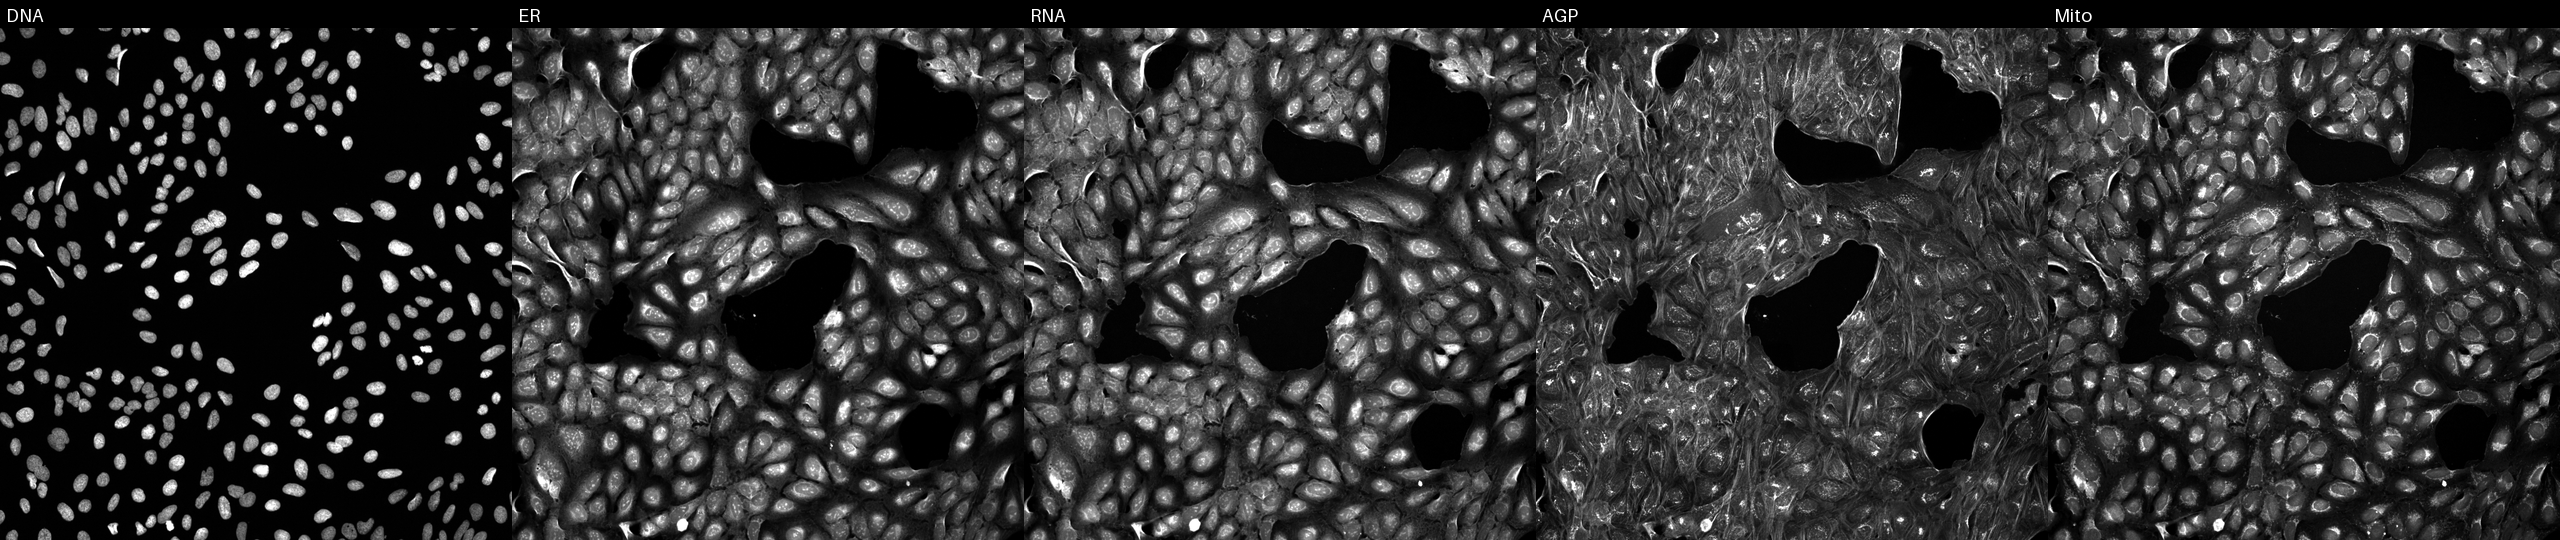
High-content fluorescence microscopy (Cell Painting). Cell line: U2OS. Perturbation: treated with a small-molecule compound (InChIKey ASYZTKCBDLULEQ-UHFFFAOYSA-N) (JUMP id JCP2022_003647). The five panels, left to right, show Hoechst 33342, concanavalin A, SYTO 14, phalloidin and WGA, MitoTracker.